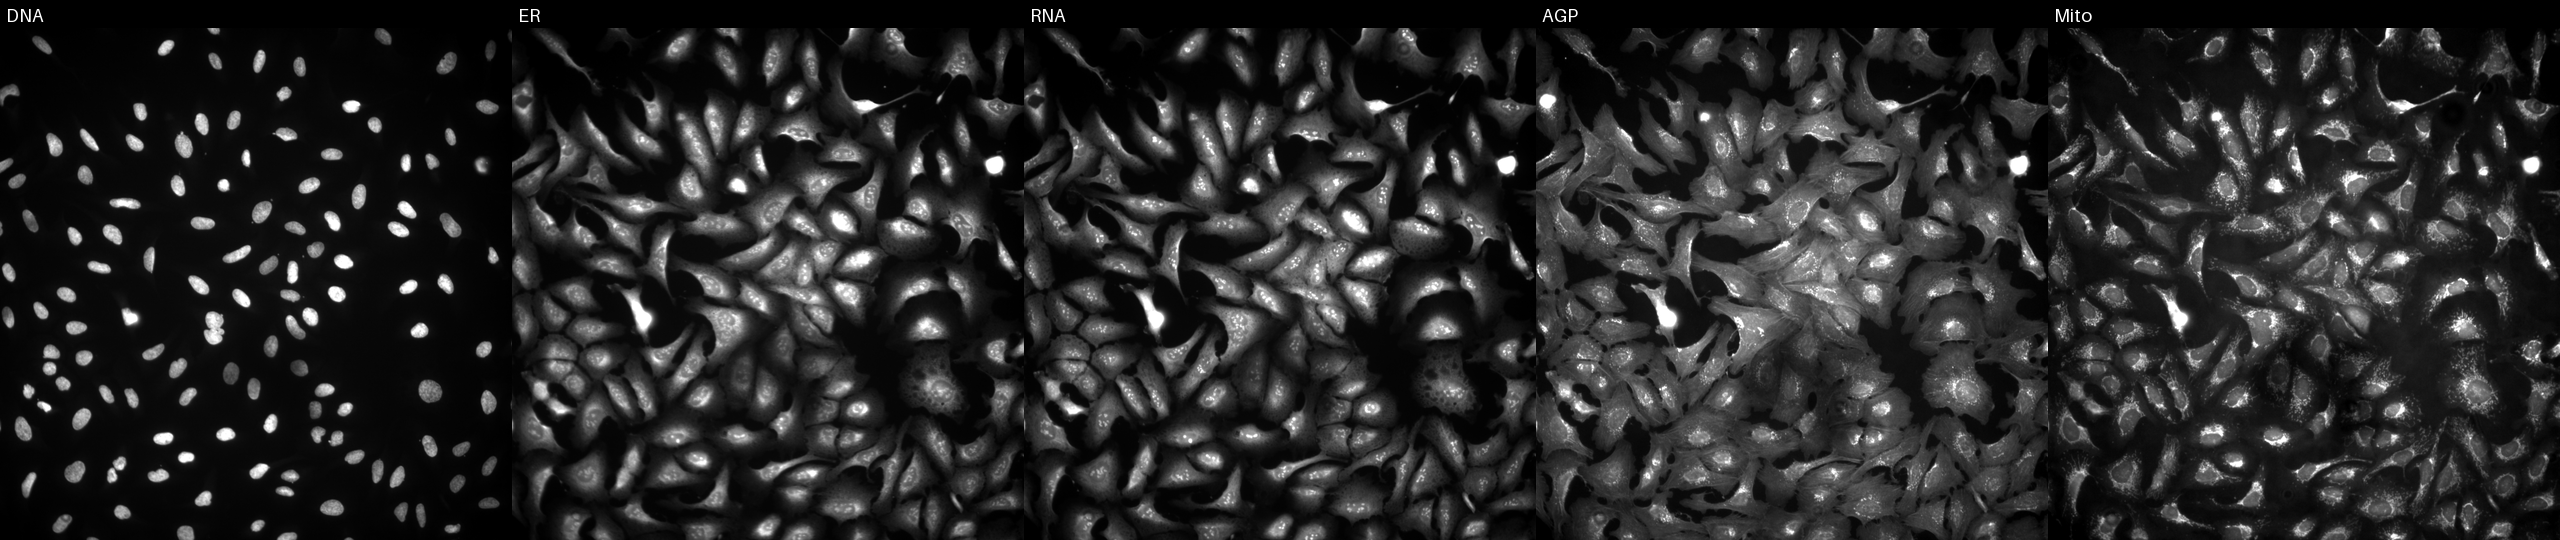
Five-channel Cell Painting image of U2OS cells transduced with an ORF construct for STX17 (JUMP id JCP2022_911315). The five panels, left to right, show DNA (nuclei); ER (endoplasmic reticulum); RNA (nucleoli and cytoplasmic RNA); AGP (actin cytoskeleton, Golgi, and plasma membrane); Mito (mitochondria).